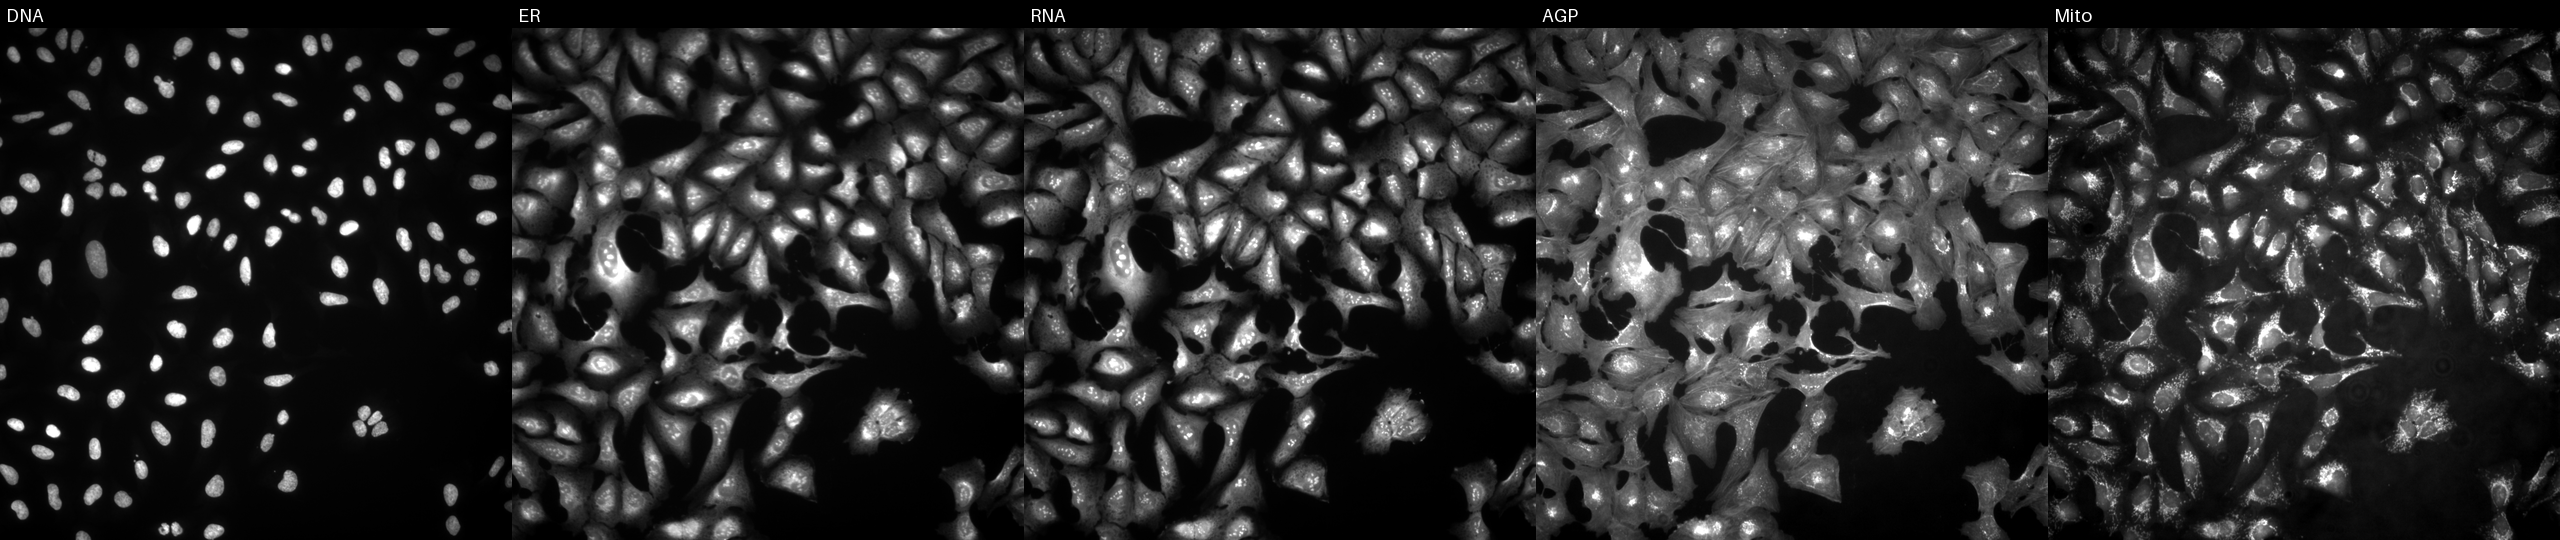
Five-channel Cell Painting image of U2OS cells transduced with an ORF construct for RPL5. The five panels, left to right, show Hoechst 33342, concanavalin A, SYTO 14, phalloidin and WGA, MitoTracker.